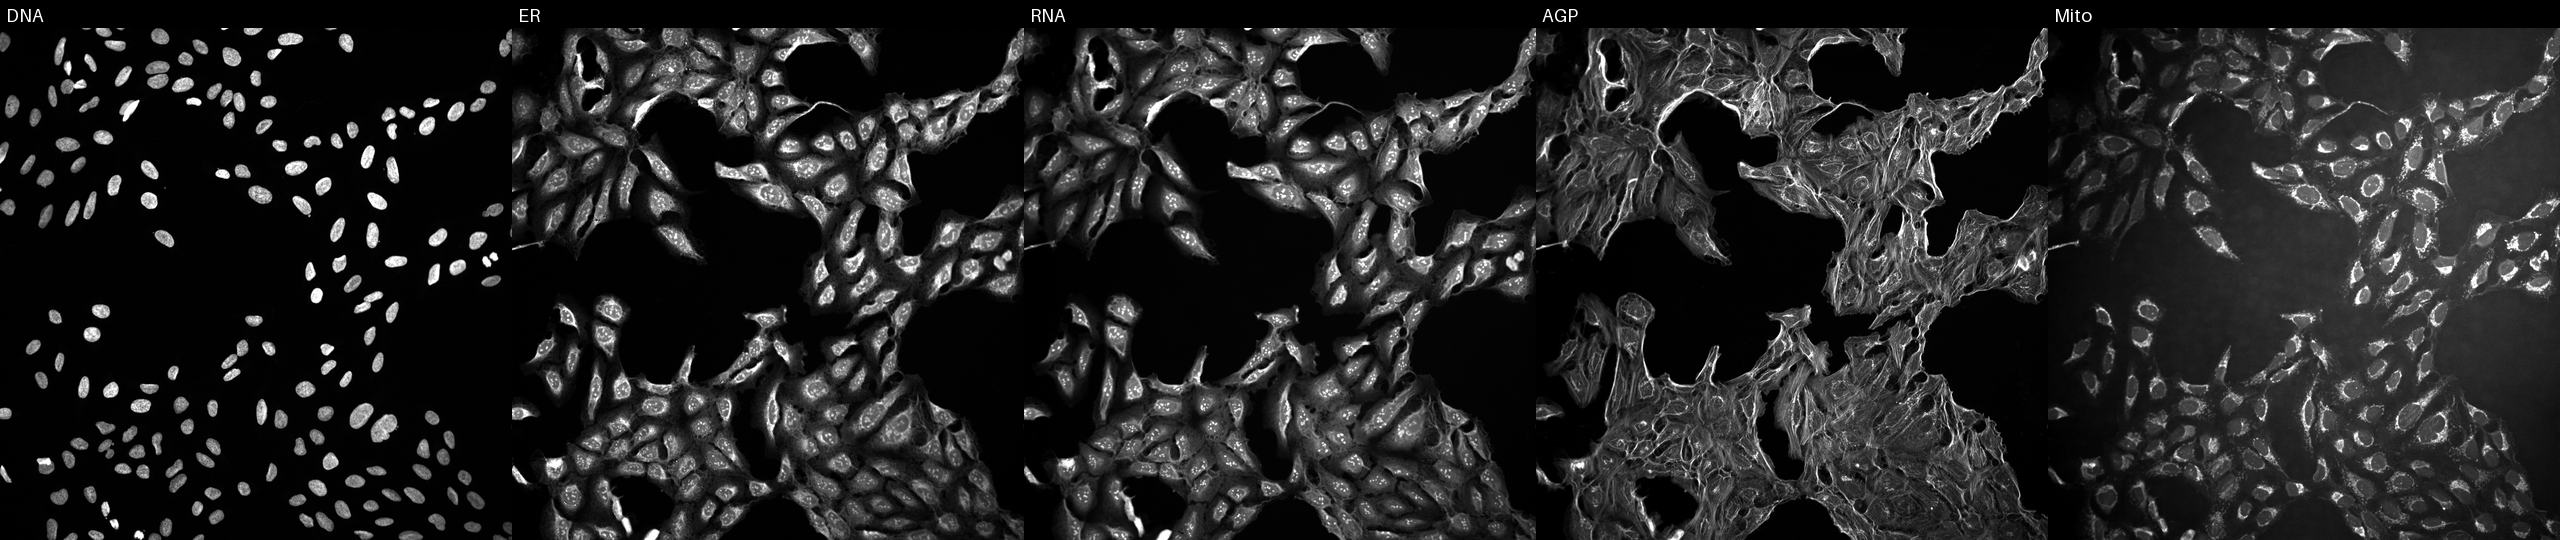
High-content fluorescence microscopy (Cell Painting). Cell line: U2OS. Perturbation: exposed to a small-molecule compound (InChIKey PBBGSZCBWVPOOL-UHFFFAOYSA-N) [SMILES: CCC(c1ccc(O)cc1)C(CC)c1ccc(O)cc1]. Channels (left→right): DNA, ER, RNA, AGP, and Mito. Source 10, plate Dest210727-153003, well O22.